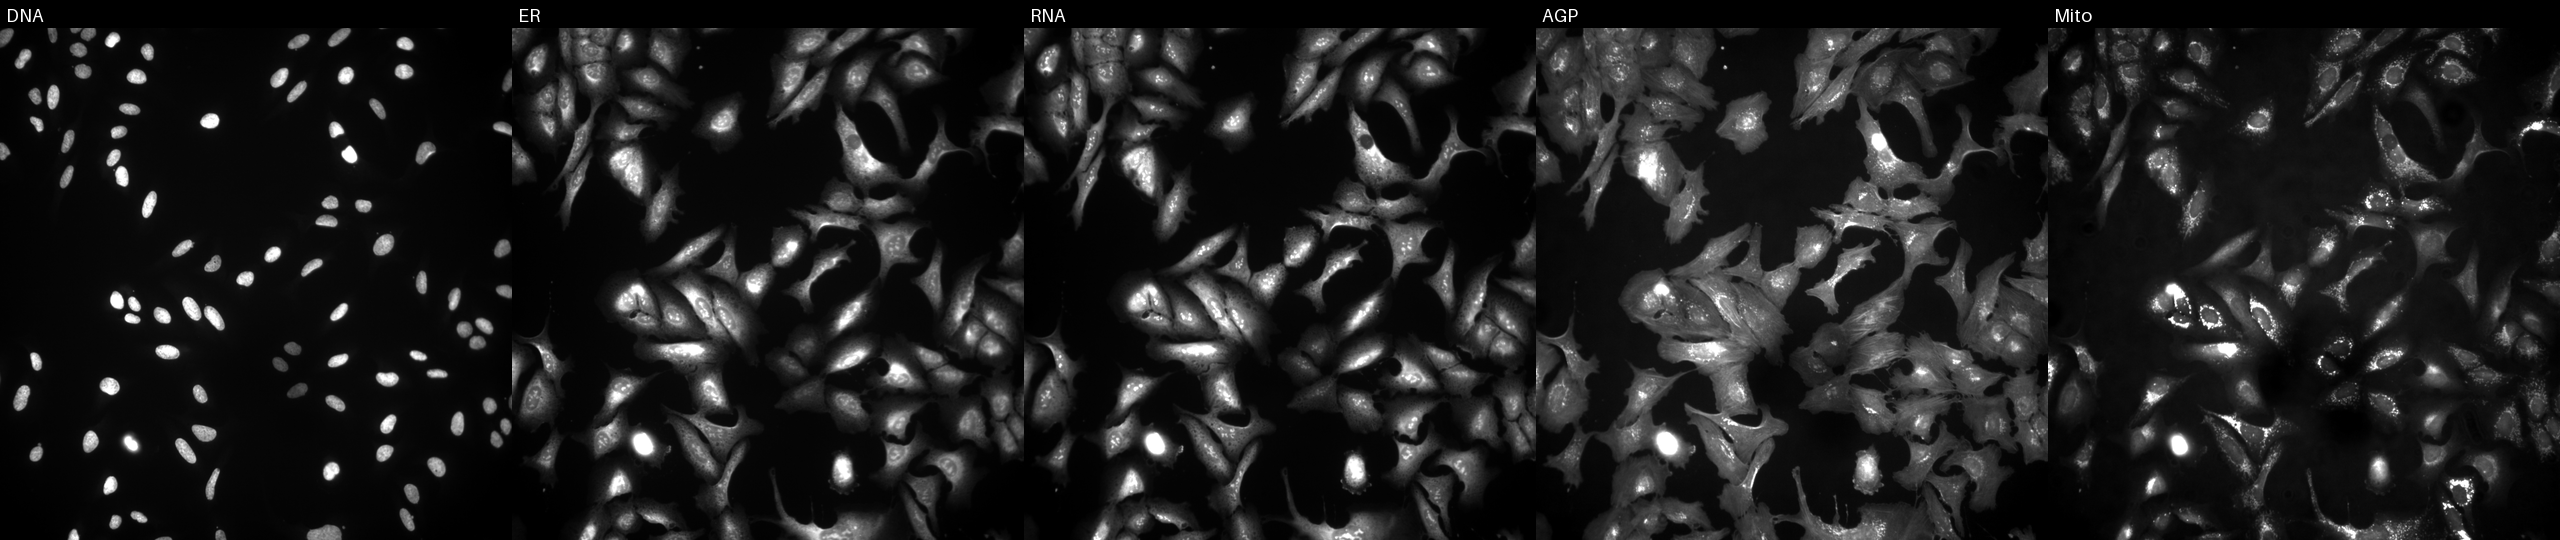
U2OS cells, Cell Painting assay, with PTCD1 overexpressed (ORF). The five panels, left to right, show Hoechst 33342, concanavalin A, SYTO 14, phalloidin and WGA, MitoTracker. Each panel is percentile-stretched 16-bit fluorescence.